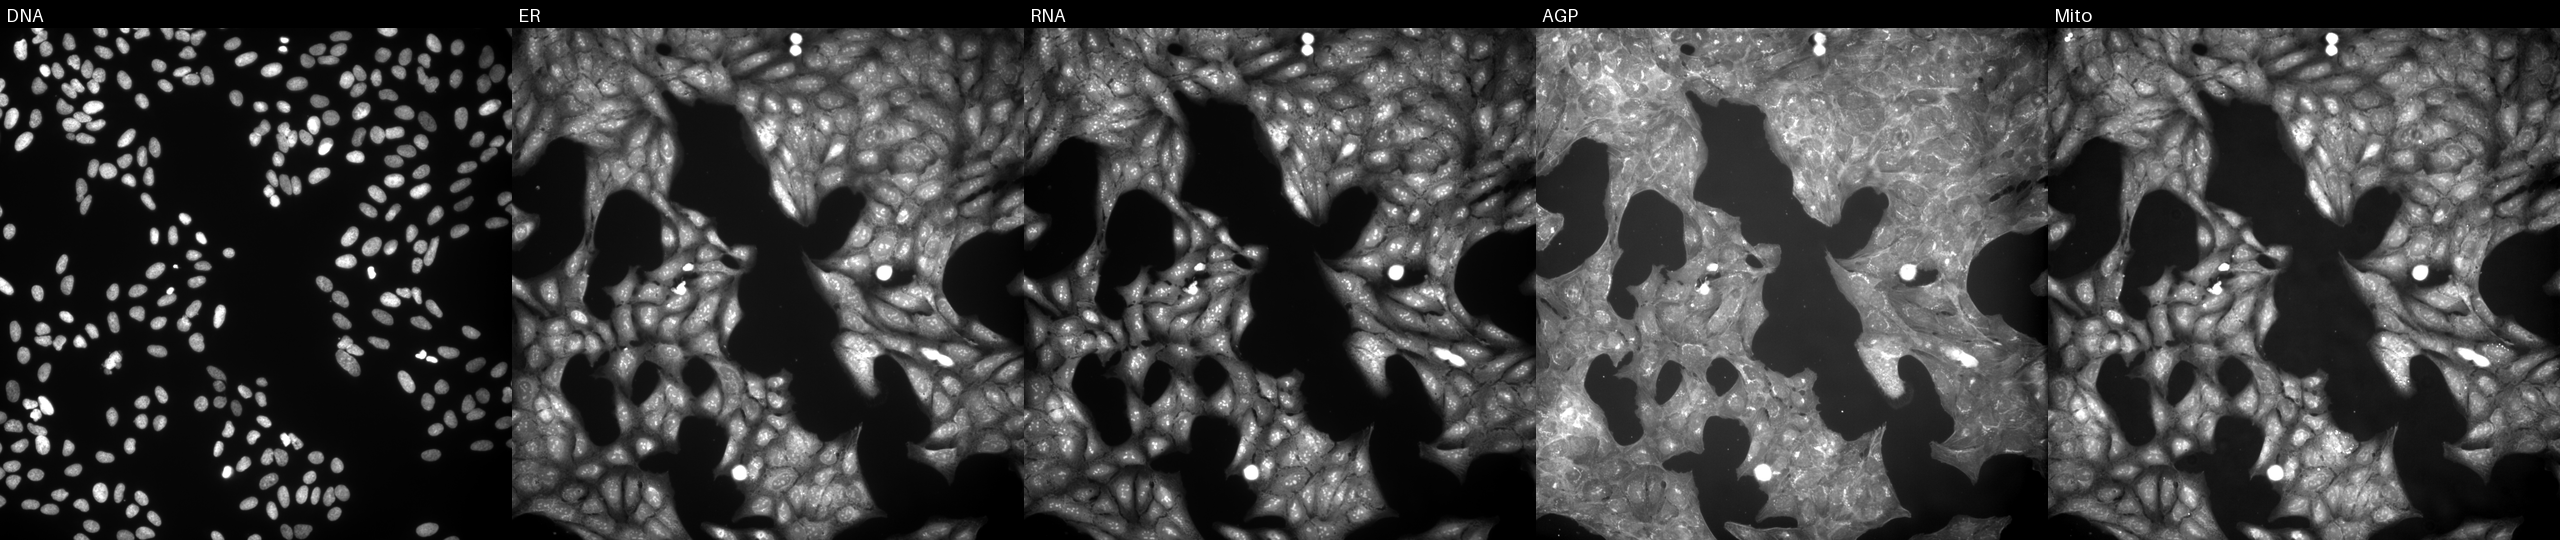
This image strip shows the five Cell Painting channels for a single field of U2OS cells exposed to a small-molecule compound (InChIKey OLTOSXBUUDJQBB-UHFFFAOYSA-N) (JUMP id JCP2022_064616). The five panels, left to right, show DNA (nuclei); ER (endoplasmic reticulum); RNA (nucleoli and cytoplasmic RNA); AGP (actin cytoskeleton, Golgi, and plasma membrane); Mito (mitochondria). Source 9, plate GR00003381, well H34.